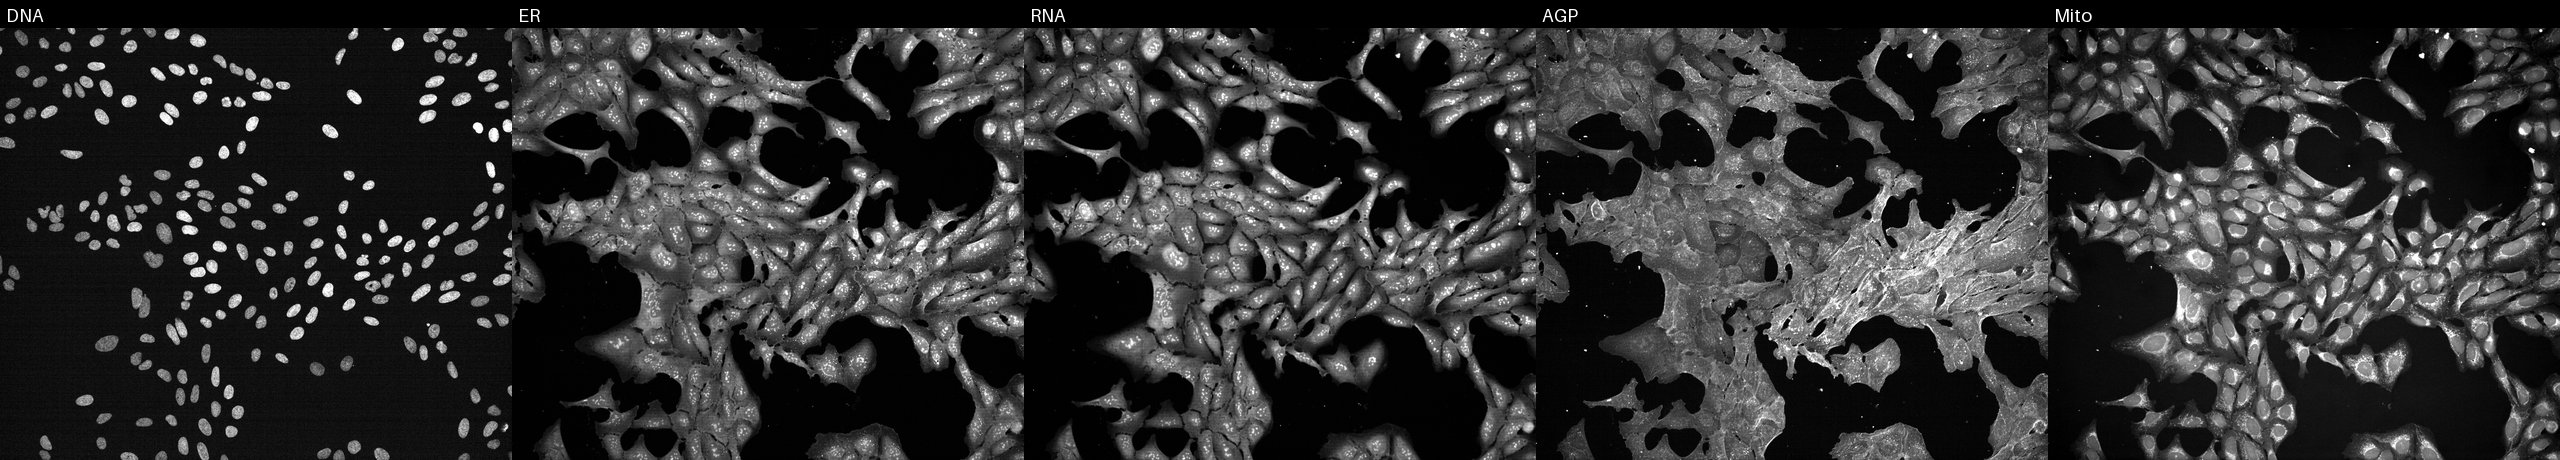
JUMP Cell Painting — TARGET2 plate. U2OS cells exposed to a small-molecule compound [SMILES: CCCCCC(O)C=CC1C(O)CC(=O)C1CC=CCCCC(=O)O] (JUMP id JCP2022_103217). The five panels, left to right, show DNA, ER, RNA, AGP, and Mito.